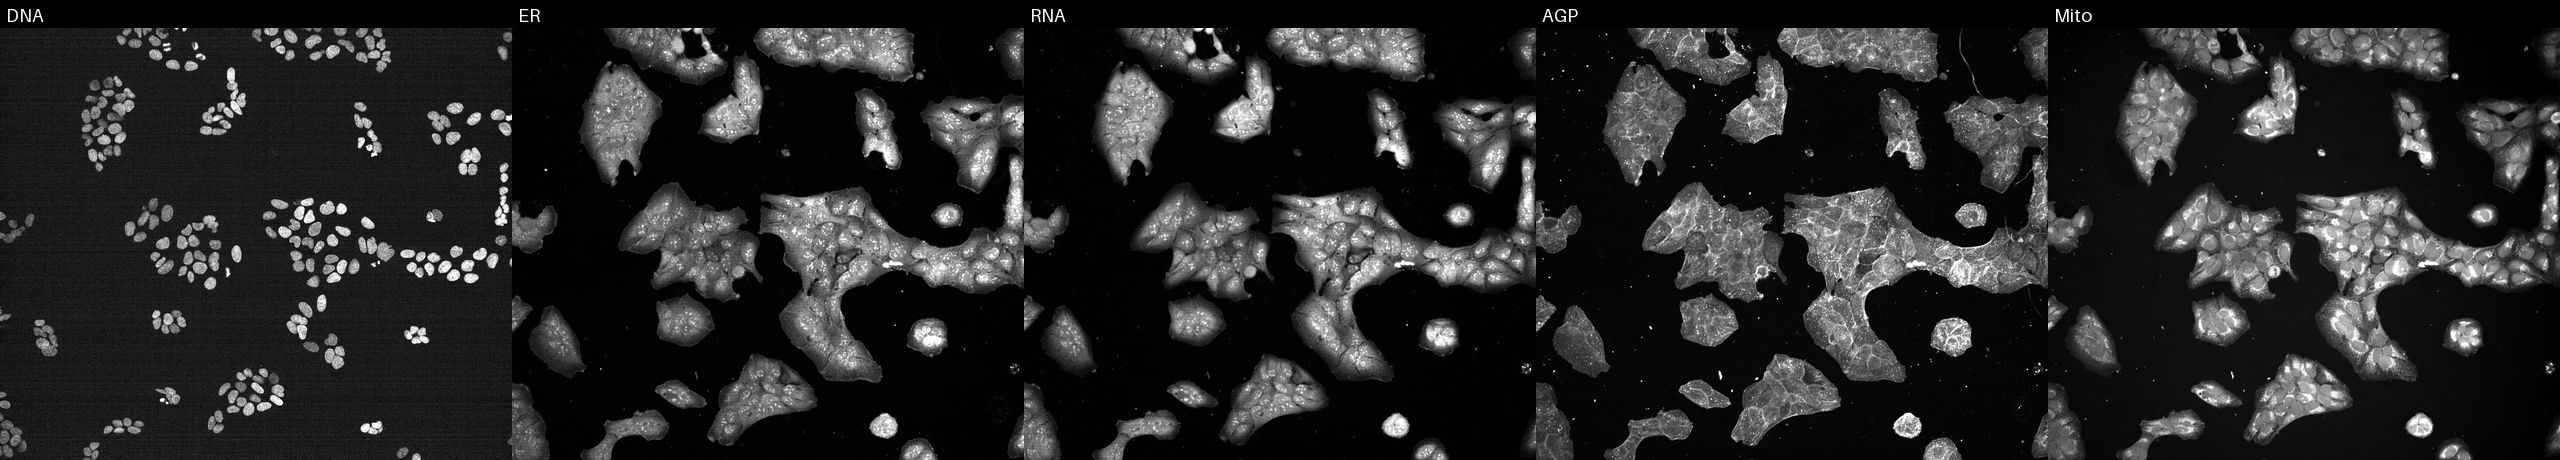
U2OS cells, Cell Painting assay, exposed to a small-molecule compound (InChIKey ZVPDNRVYHLRXLX-UHFFFAOYSA-N) (JUMP id JCP2022_115963). Channels (left→right): DNA, ER, RNA, AGP, and Mito. Each panel is percentile-stretched 16-bit fluorescence.